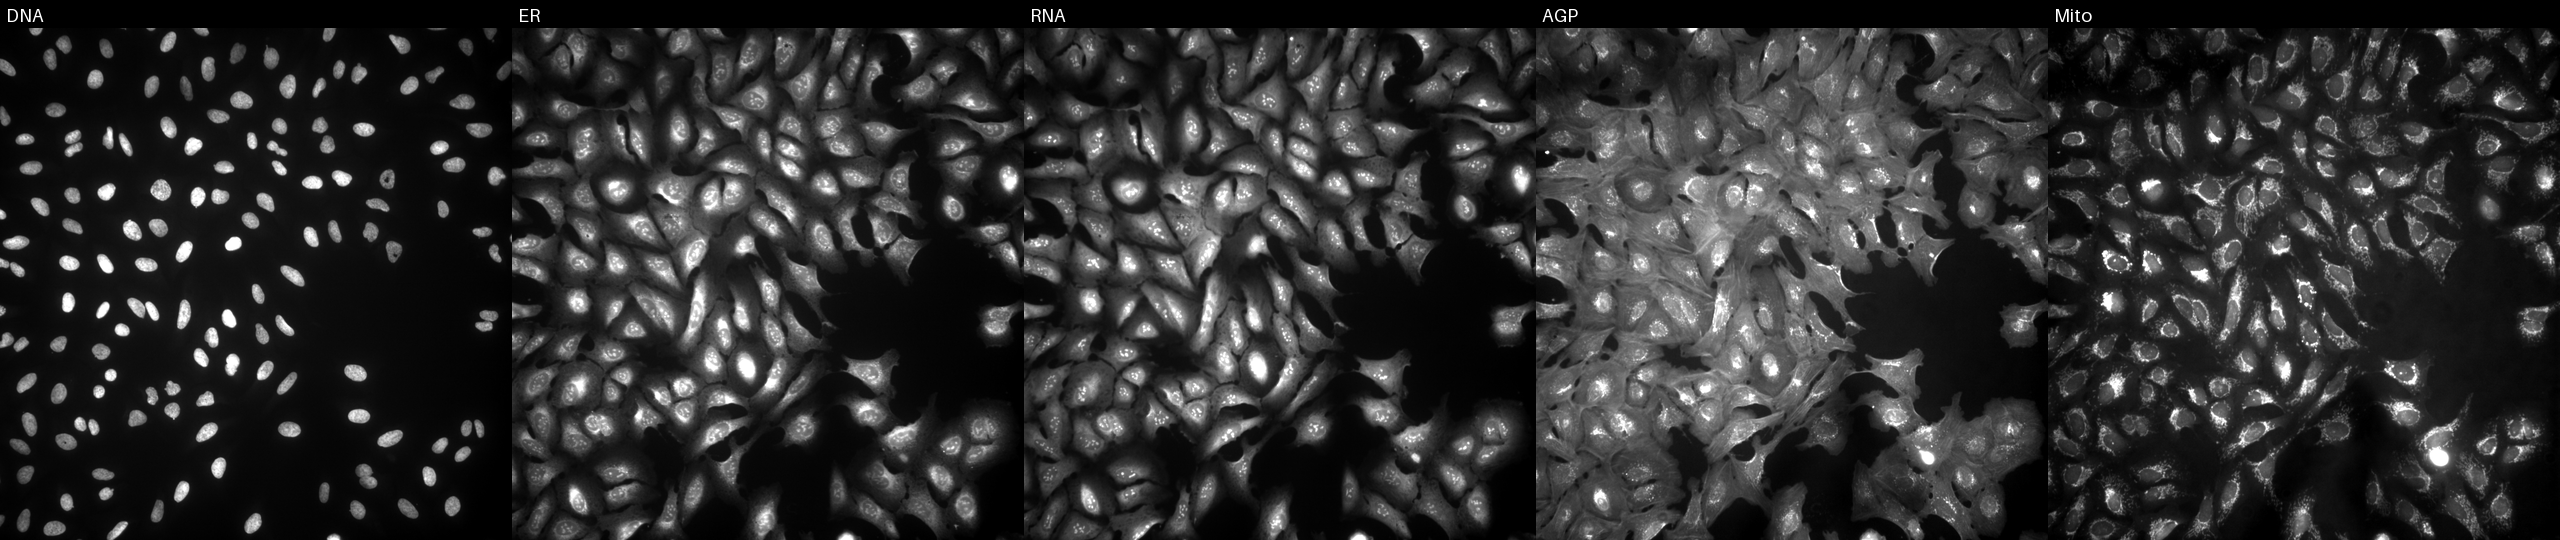
Channels (left→right): DNA, ER, RNA, AGP, and Mito. U2OS osteosarcoma cells with CD4 overexpressed (ORF). Cell Painting assay, JUMP-CP dataset.